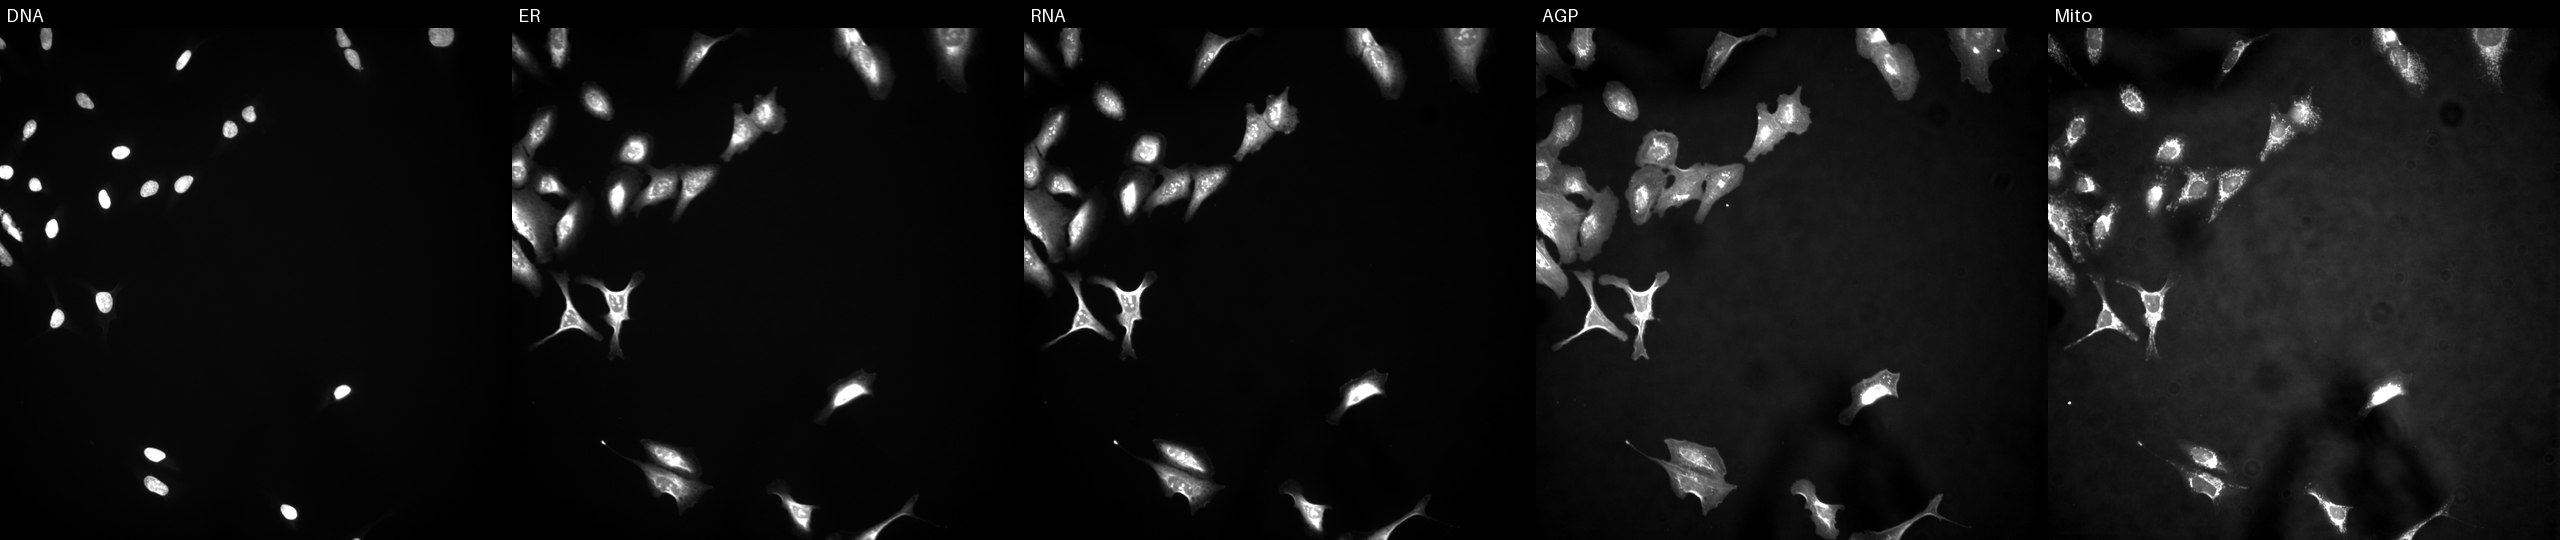
U2OS cells, Cell Painting assay, with BCAS2 overexpressed (ORF) (JUMP id JCP2022_902233). The five panels, left to right, show Hoechst 33342, concanavalin A, SYTO 14, phalloidin and WGA, MitoTracker. Each panel is percentile-stretched 16-bit fluorescence. Source 4, plate BR00121543, well F20.